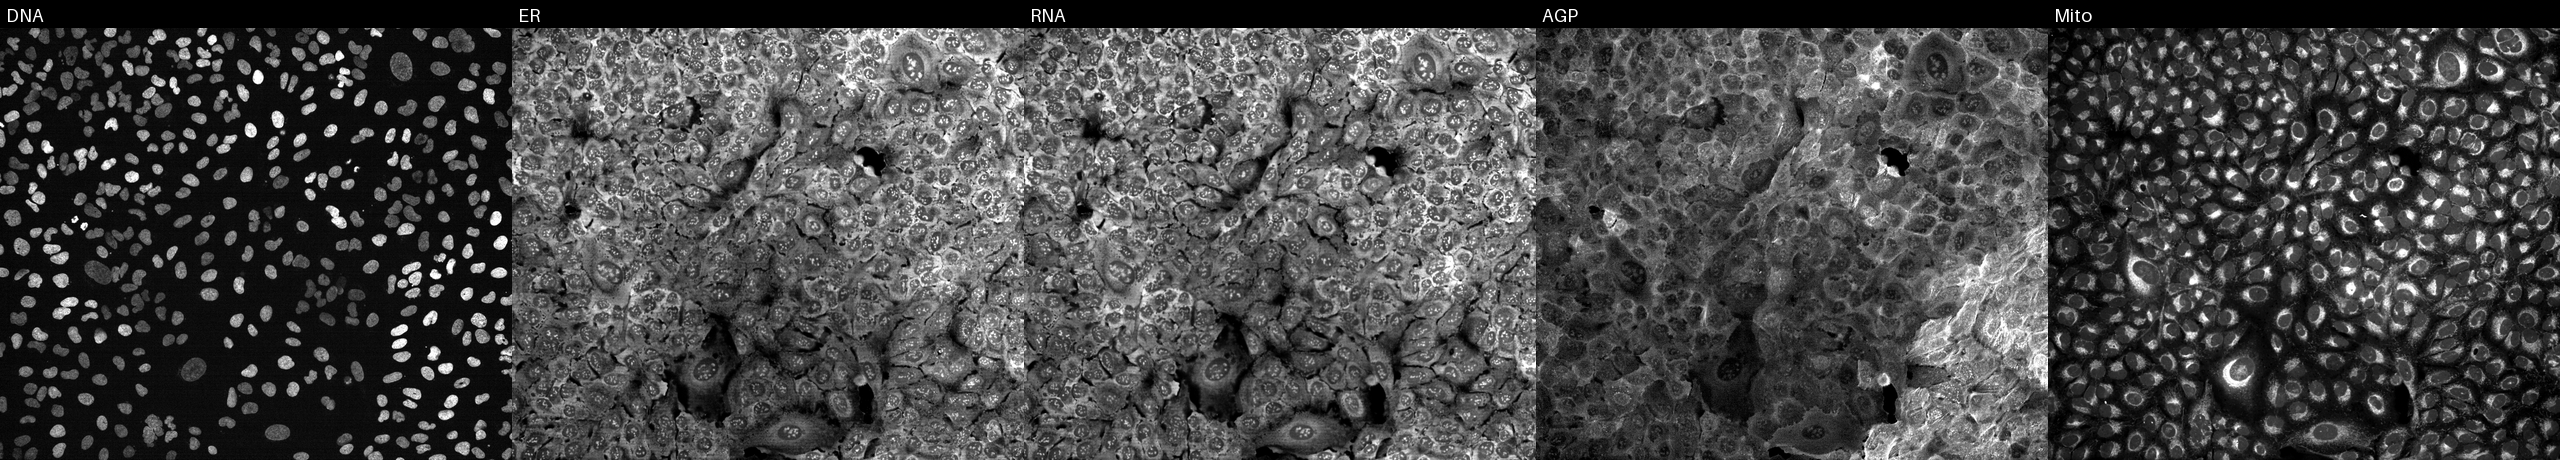
U2OS cells, Cell Painting assay, with DLAT knocked out by CRISPR (JUMP id JCP2022_801824). The five panels, left to right, show Hoechst 33342, concanavalin A, SYTO 14, phalloidin and WGA, MitoTracker. Each panel is percentile-stretched 16-bit fluorescence.